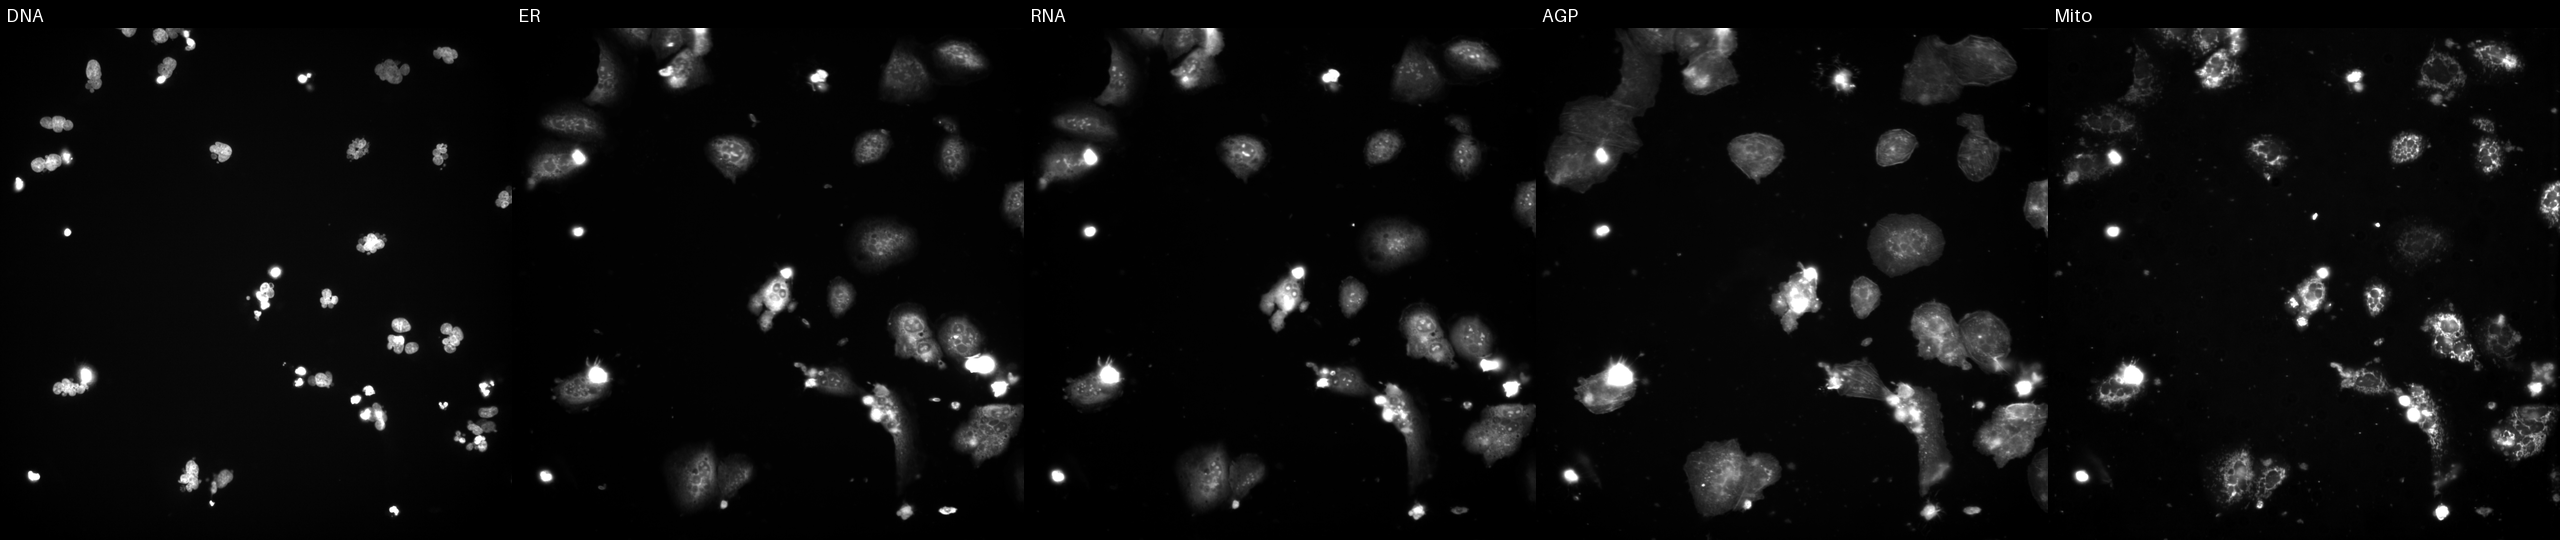
JUMP Cell Painting — TARGET2 plate. U2OS cells perturbed with a small-molecule compound (InChIKey RAOCRURYZCVHMG-UHFFFAOYSA-N) (JUMP id JCP2022_077096). Channels (left→right): DNA, ER, RNA, AGP, and Mito.